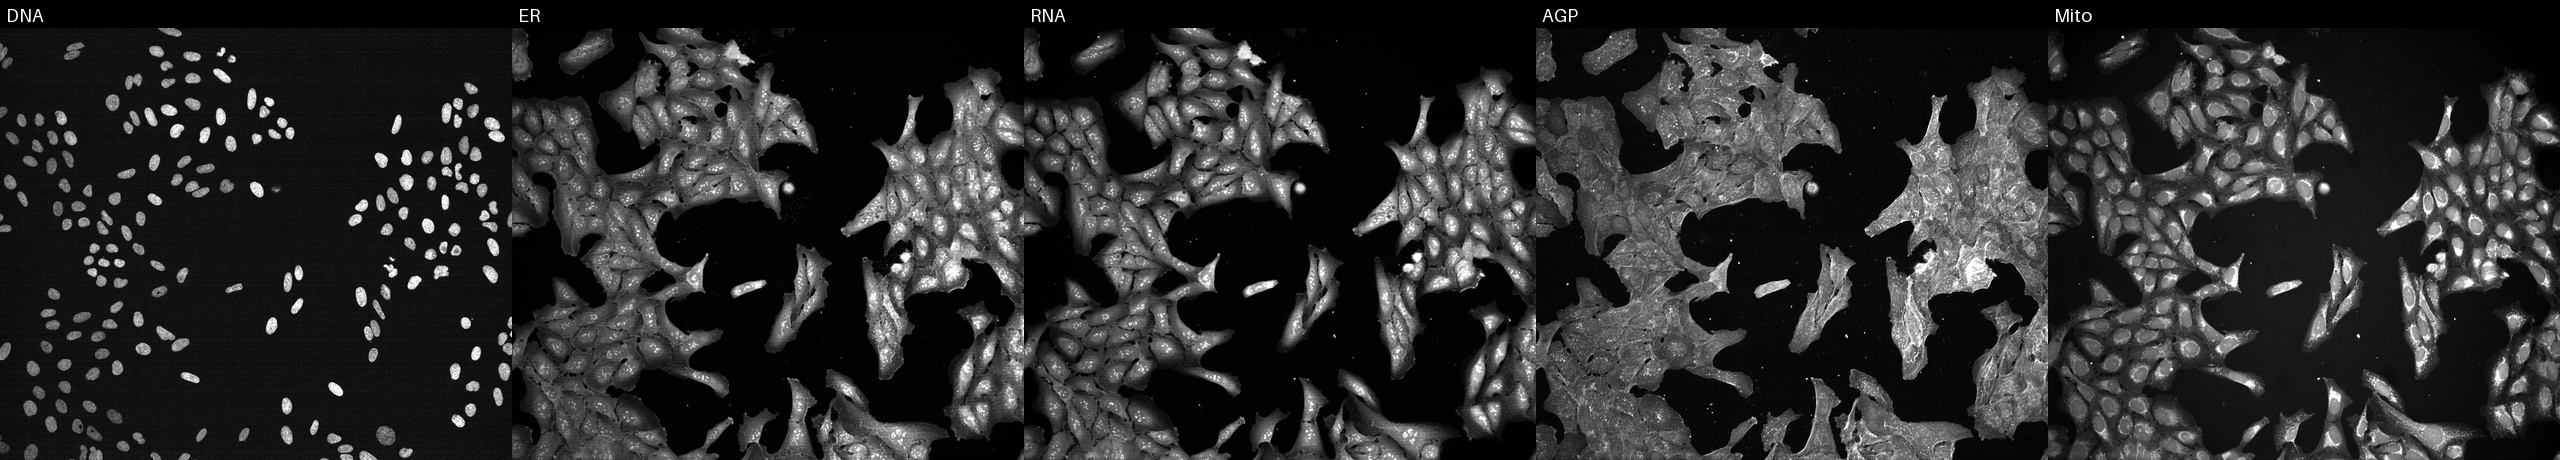
Panels show, left to right, Hoechst 33342, concanavalin A, SYTO 14, phalloidin and WGA, MitoTracker. U2OS osteosarcoma cells exposed to DMSO alone as a negative control (JUMP id JCP2022_033924). Cell Painting assay, JUMP-CP dataset.